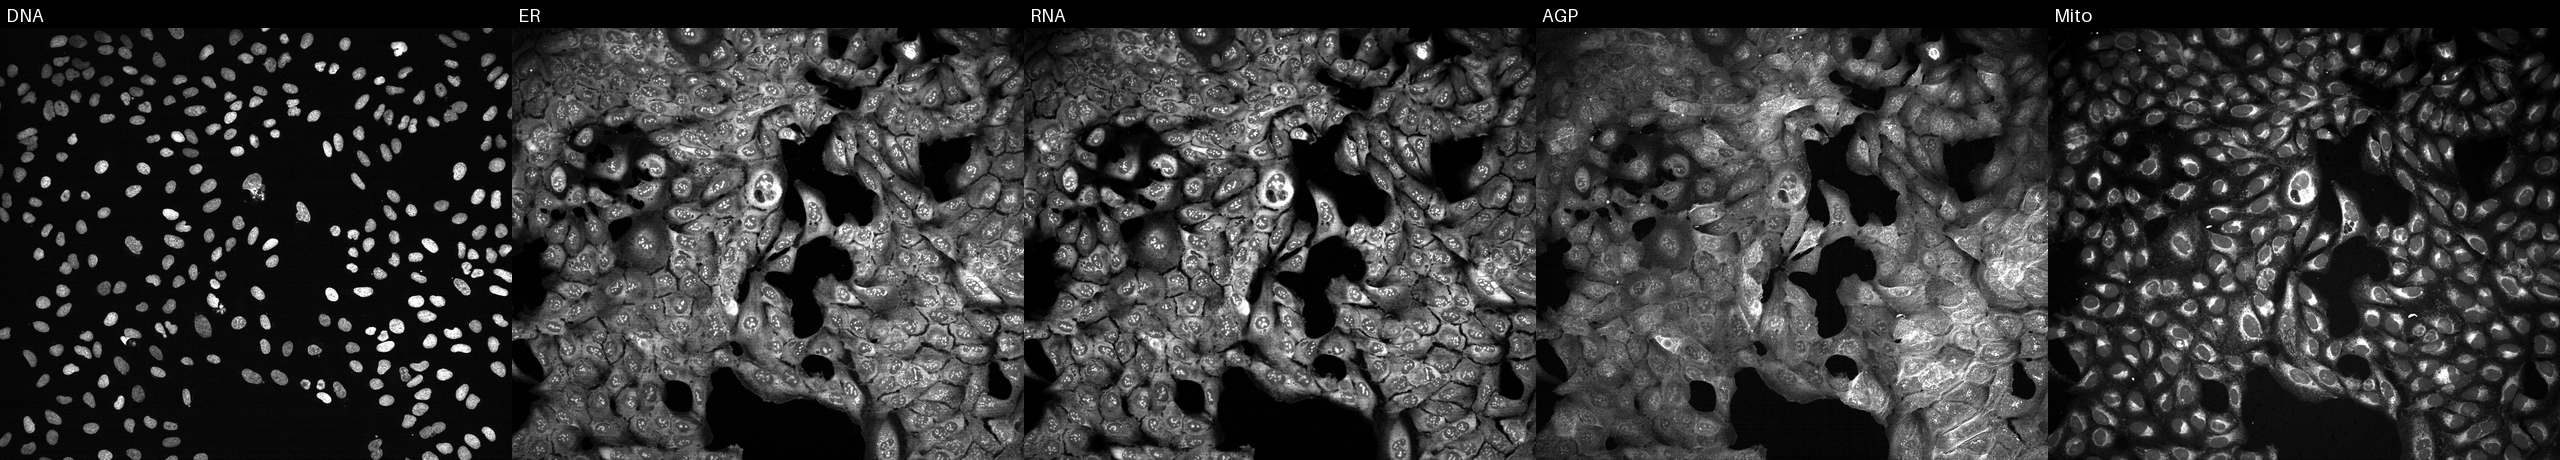
Five-channel Cell Painting image of U2OS cells CRISPR-edited to disrupt GNAZ (JUMP id JCP2022_802769). The five panels, left to right, show Hoechst 33342, concanavalin A, SYTO 14, phalloidin and WGA, MitoTracker.